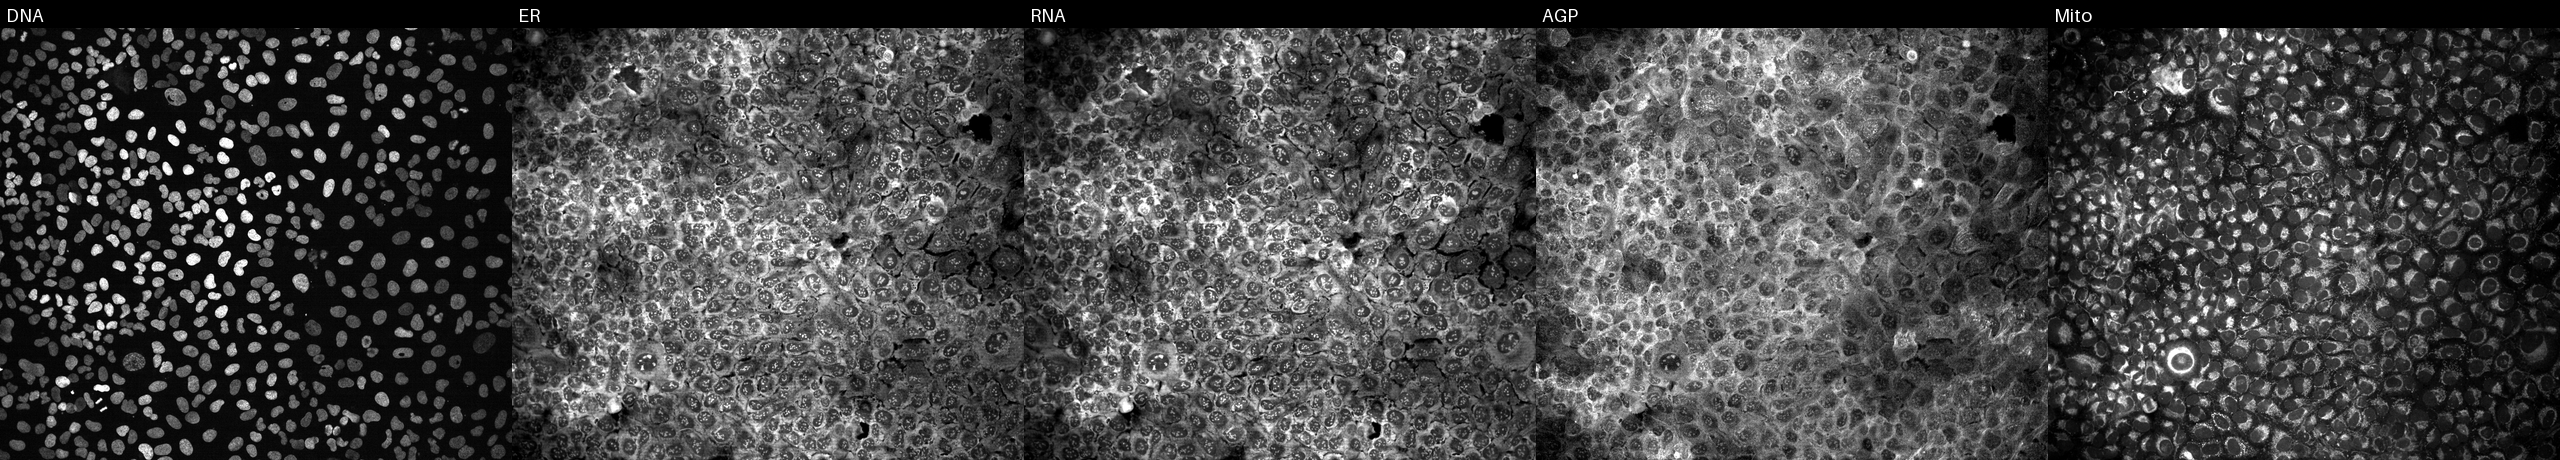
High-content fluorescence microscopy (Cell Painting). Cell line: U2OS. Perturbation: with G3BP1 knocked out by CRISPR. The five panels, left to right, show DNA (nuclei); ER (endoplasmic reticulum); RNA (nucleoli and cytoplasmic RNA); AGP (actin cytoskeleton, Golgi, and plasma membrane); Mito (mitochondria).